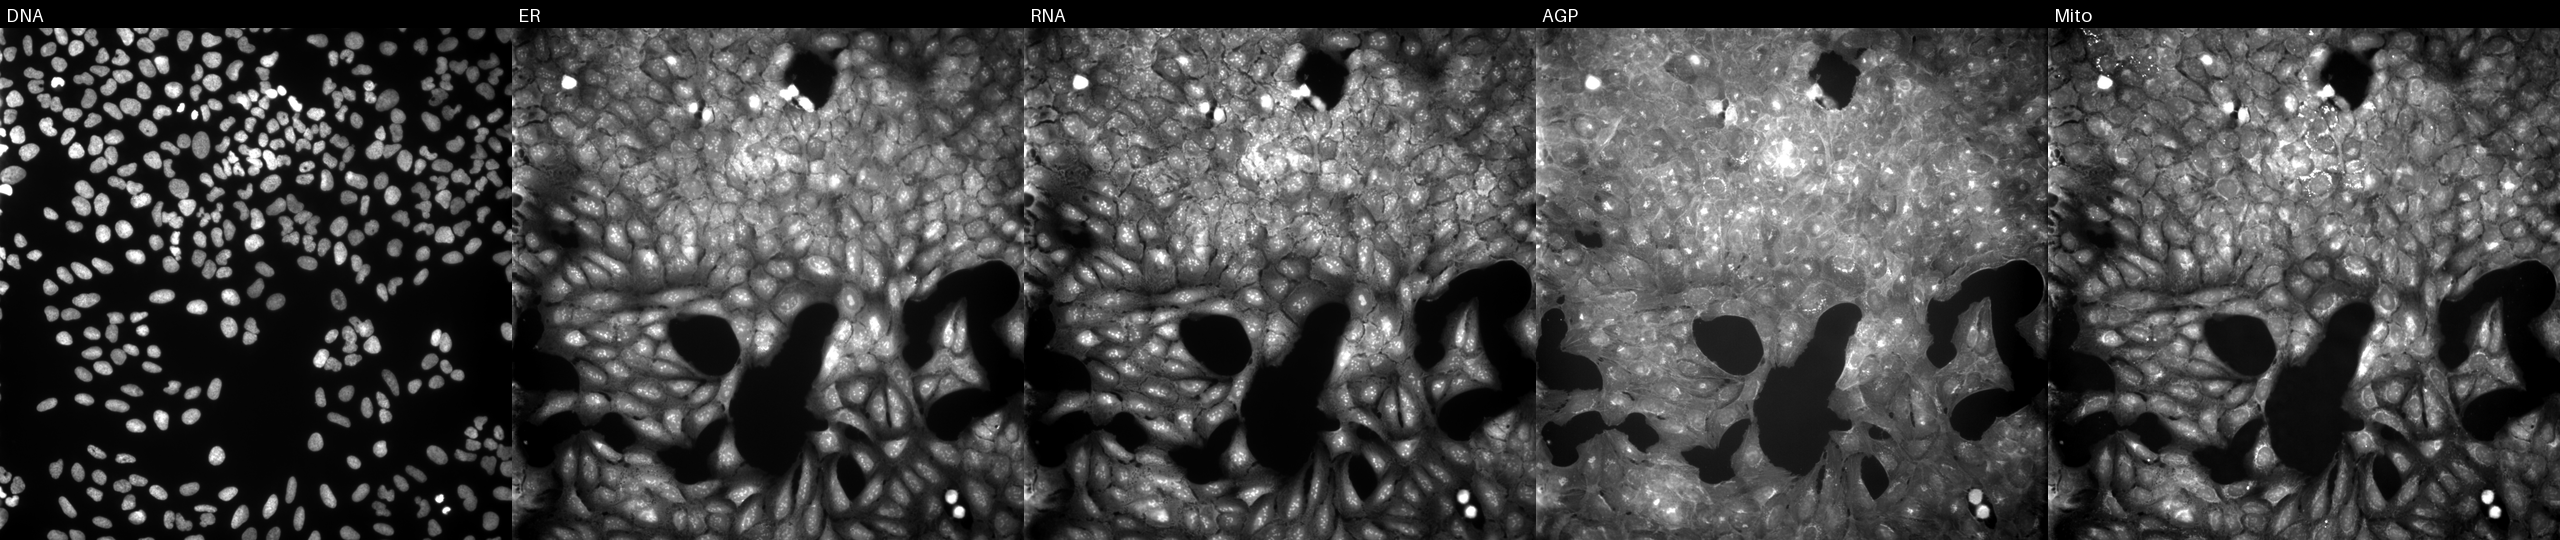
Channels (left→right): DNA (nuclei); ER (endoplasmic reticulum); RNA (nucleoli and cytoplasmic RNA); AGP (actin cytoskeleton, Golgi, and plasma membrane); Mito (mitochondria). U2OS osteosarcoma cells perturbed with a small-molecule compound. Cell Painting assay, JUMP-CP dataset. Source 9, plate GR00003382, well K19.